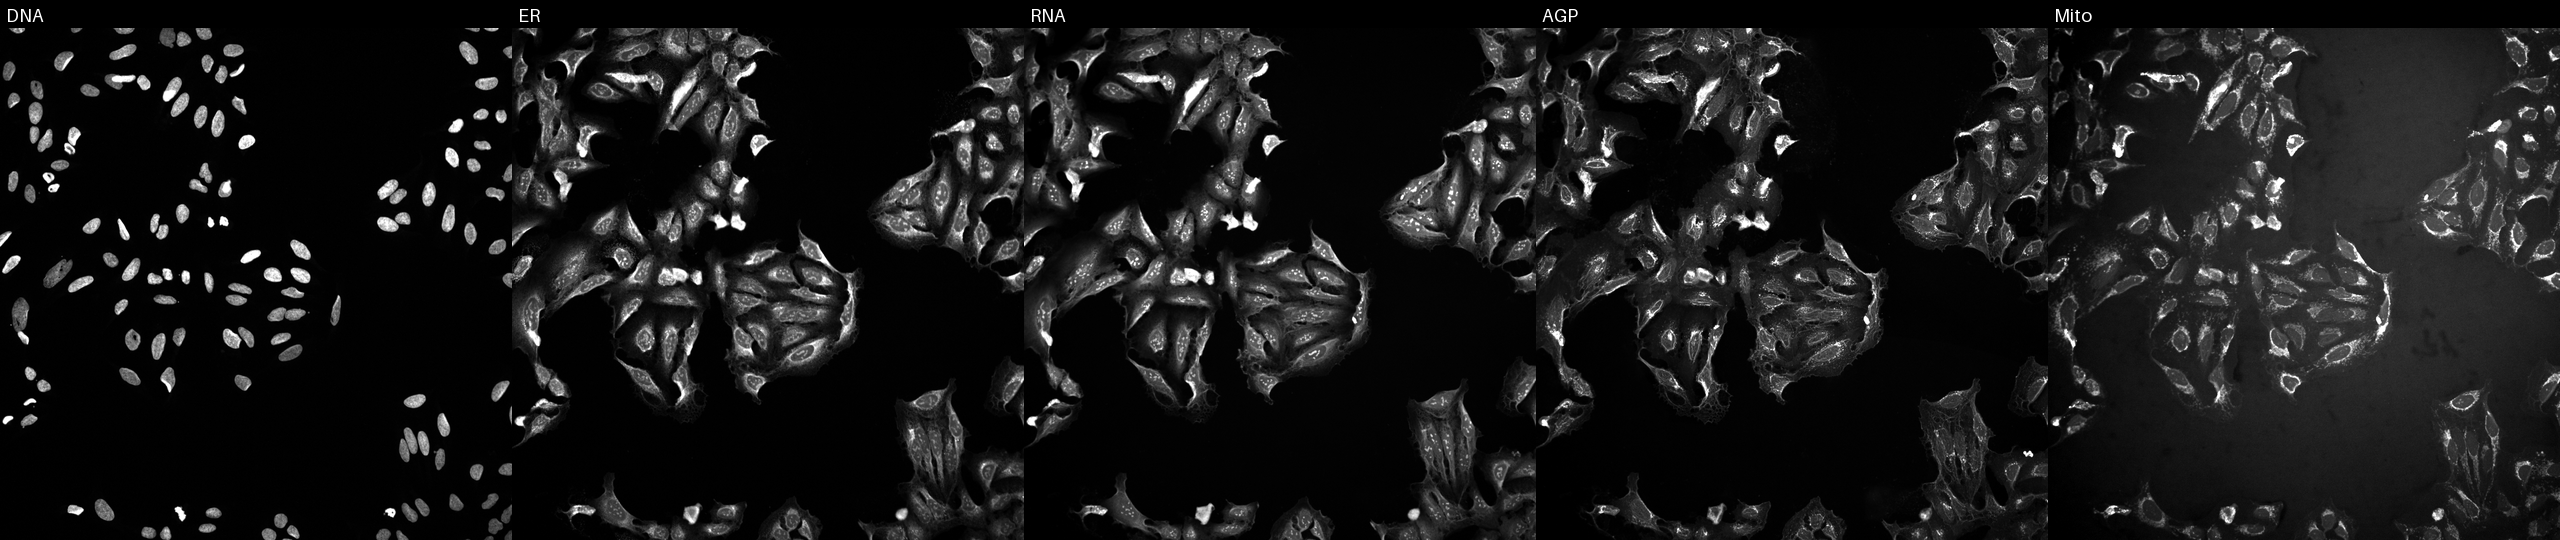
Five-channel Cell Painting image of U2OS cells treated with DMSO vehicle only (negative control). Channels (left→right): Hoechst 33342, concanavalin A, SYTO 14, phalloidin and WGA, MitoTracker.